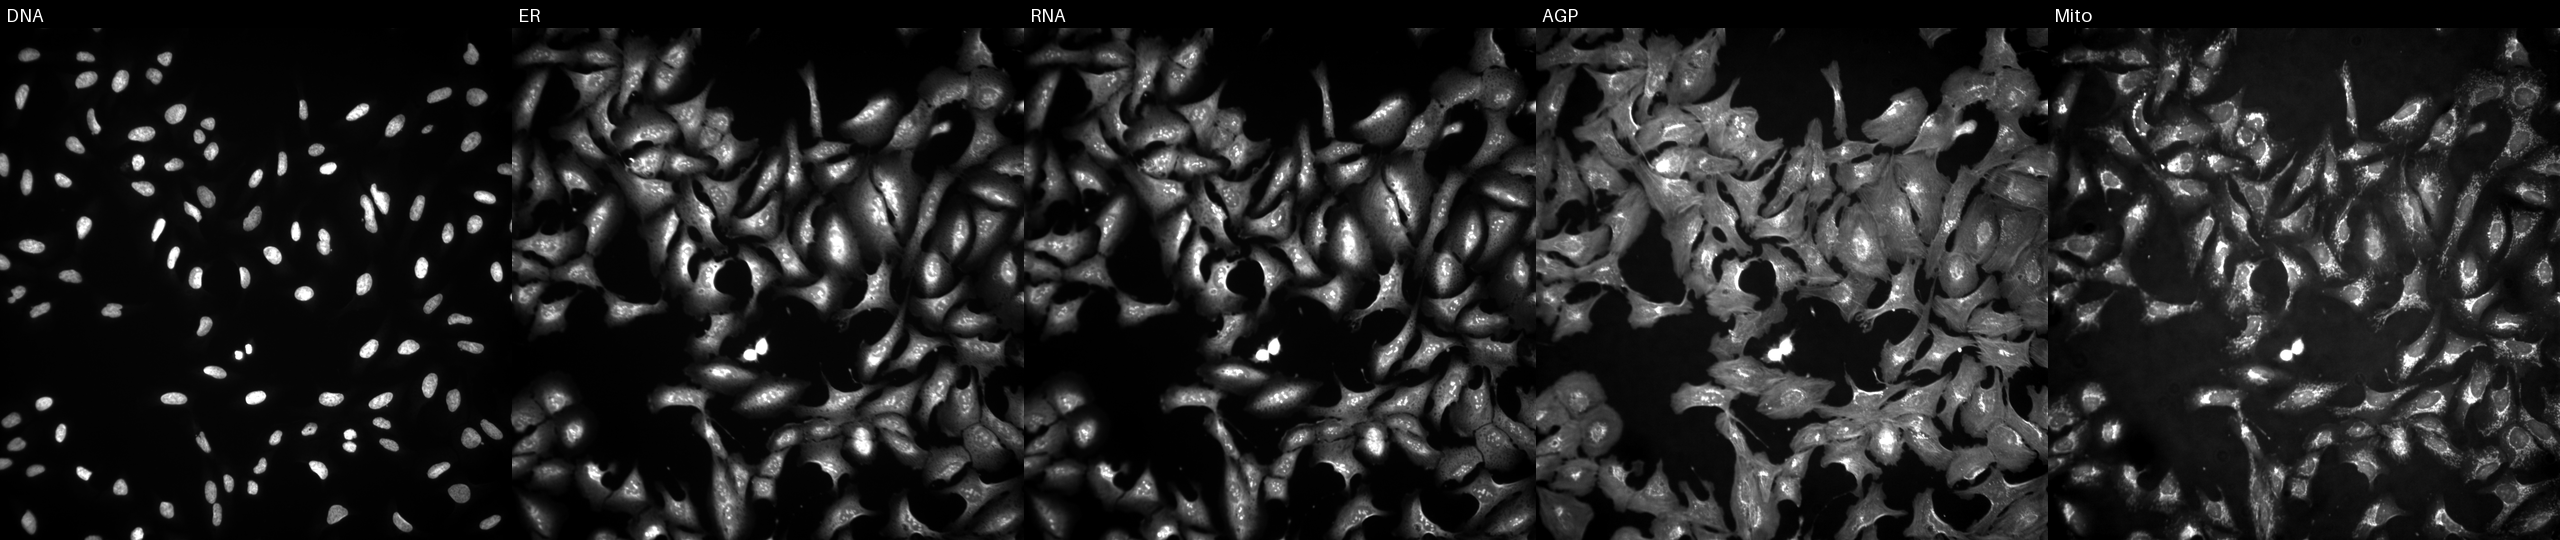
This image strip shows the five Cell Painting channels for a single field of U2OS cells overexpressing IL37 via ORF transduction (JUMP id JCP2022_907547). Panels show, left to right, DNA (nuclei); ER (endoplasmic reticulum); RNA (nucleoli and cytoplasmic RNA); AGP (actin cytoskeleton, Golgi, and plasma membrane); Mito (mitochondria).